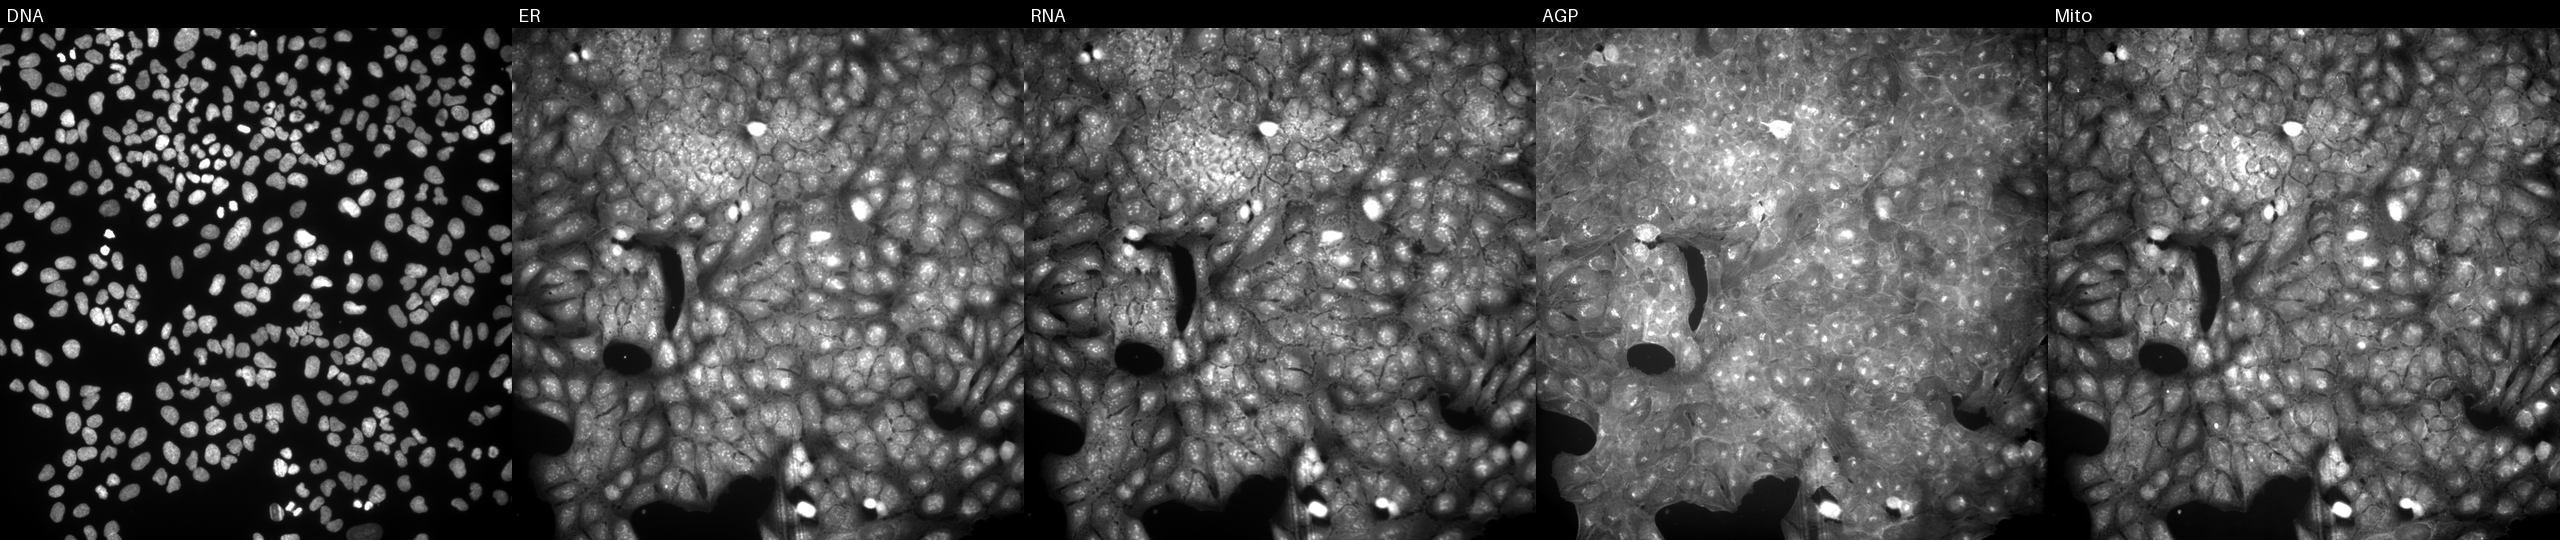
Five-channel Cell Painting image of U2OS cells perturbed with a small-molecule compound (JUMP id JCP2022_101558). Panels show, left to right, DNA (nuclei); ER (endoplasmic reticulum); RNA (nucleoli and cytoplasmic RNA); AGP (actin cytoskeleton, Golgi, and plasma membrane); Mito (mitochondria).